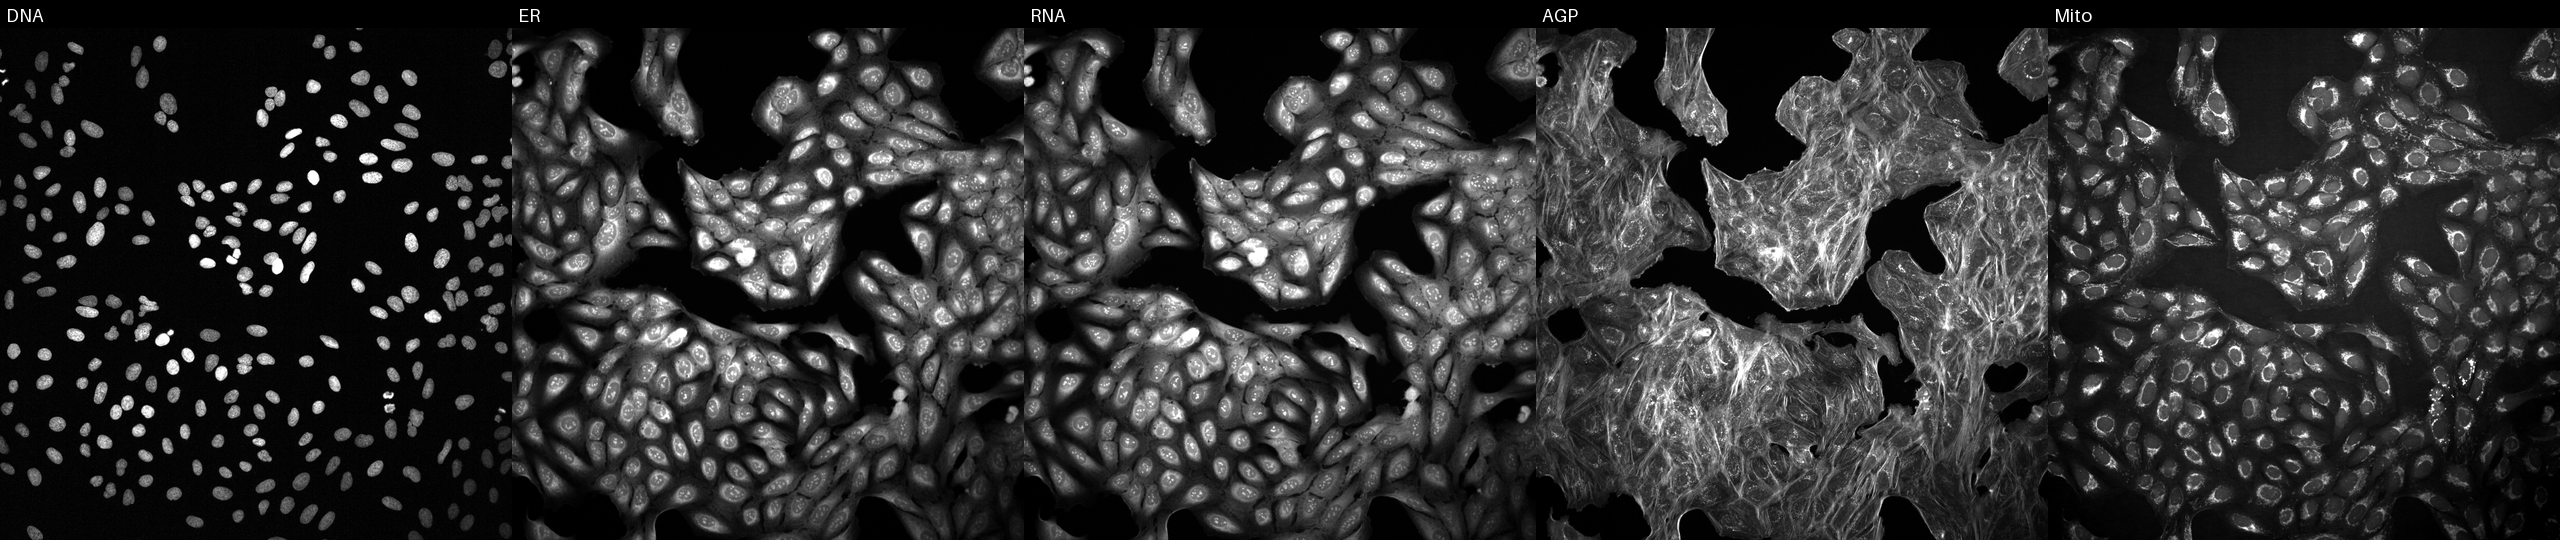
Five-channel Cell Painting image of U2OS cells perturbed with a small-molecule compound (InChIKey YZJBUCVGFZBSMP-UHFFFAOYSA-N) (JUMP id JCP2022_111860). From left to right: DNA (nuclei); ER (endoplasmic reticulum); RNA (nucleoli and cytoplasmic RNA); AGP (actin cytoskeleton, Golgi, and plasma membrane); Mito (mitochondria). Source 2, plate 1053601763, well I21.